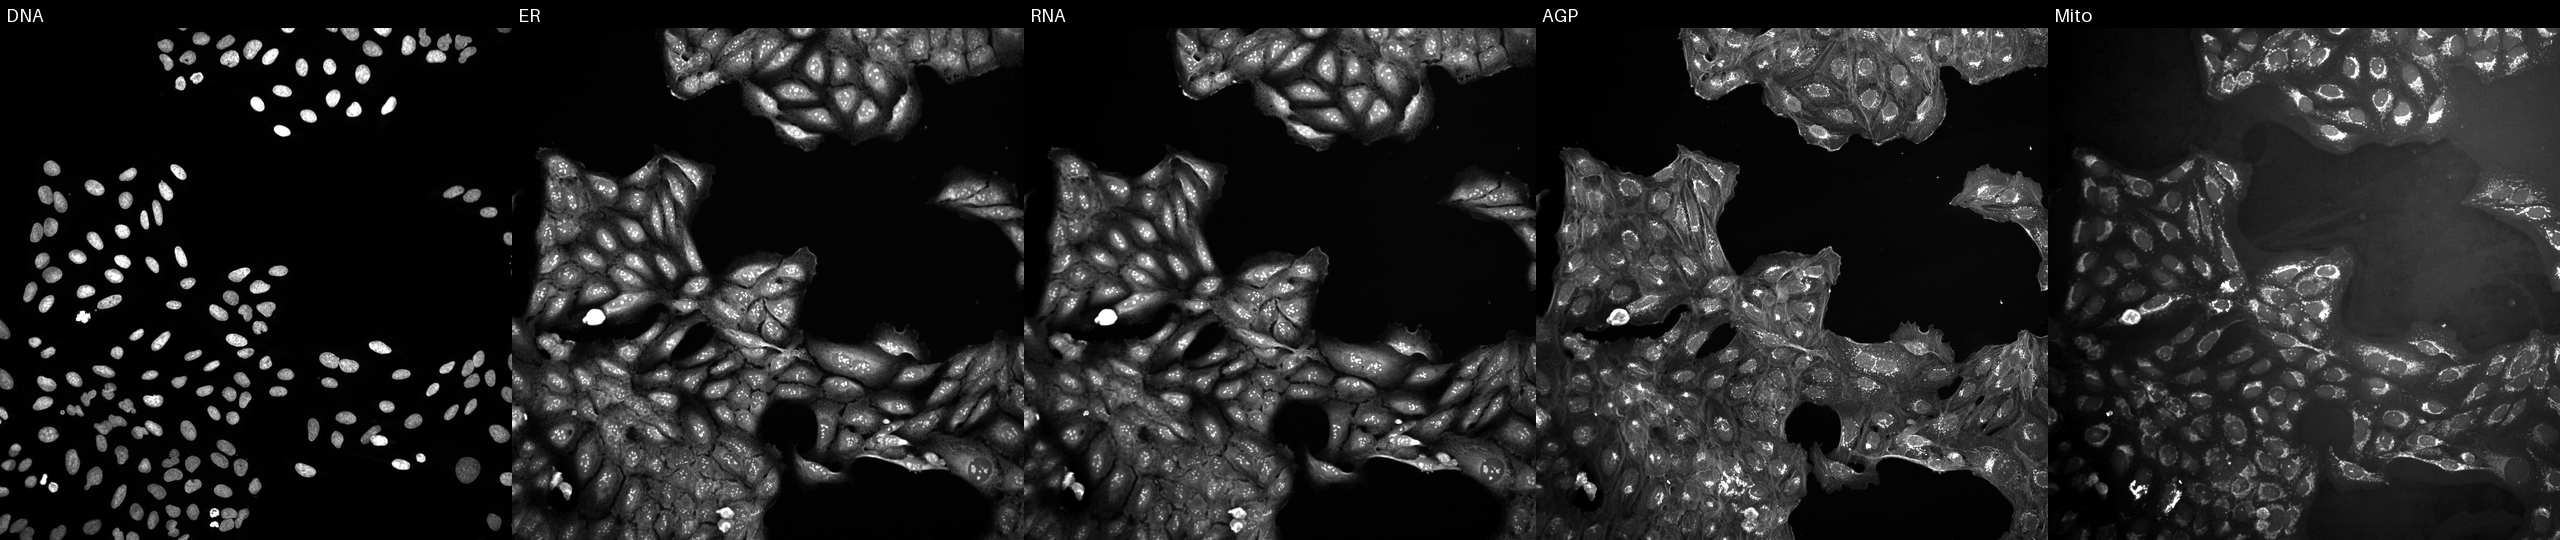
Five-channel Cell Painting image of U2OS cells untreated (empty-well control) (JUMP id JCP2022_999999). The five panels, left to right, show DNA (nuclei); ER (endoplasmic reticulum); RNA (nucleoli and cytoplasmic RNA); AGP (actin cytoskeleton, Golgi, and plasma membrane); Mito (mitochondria).